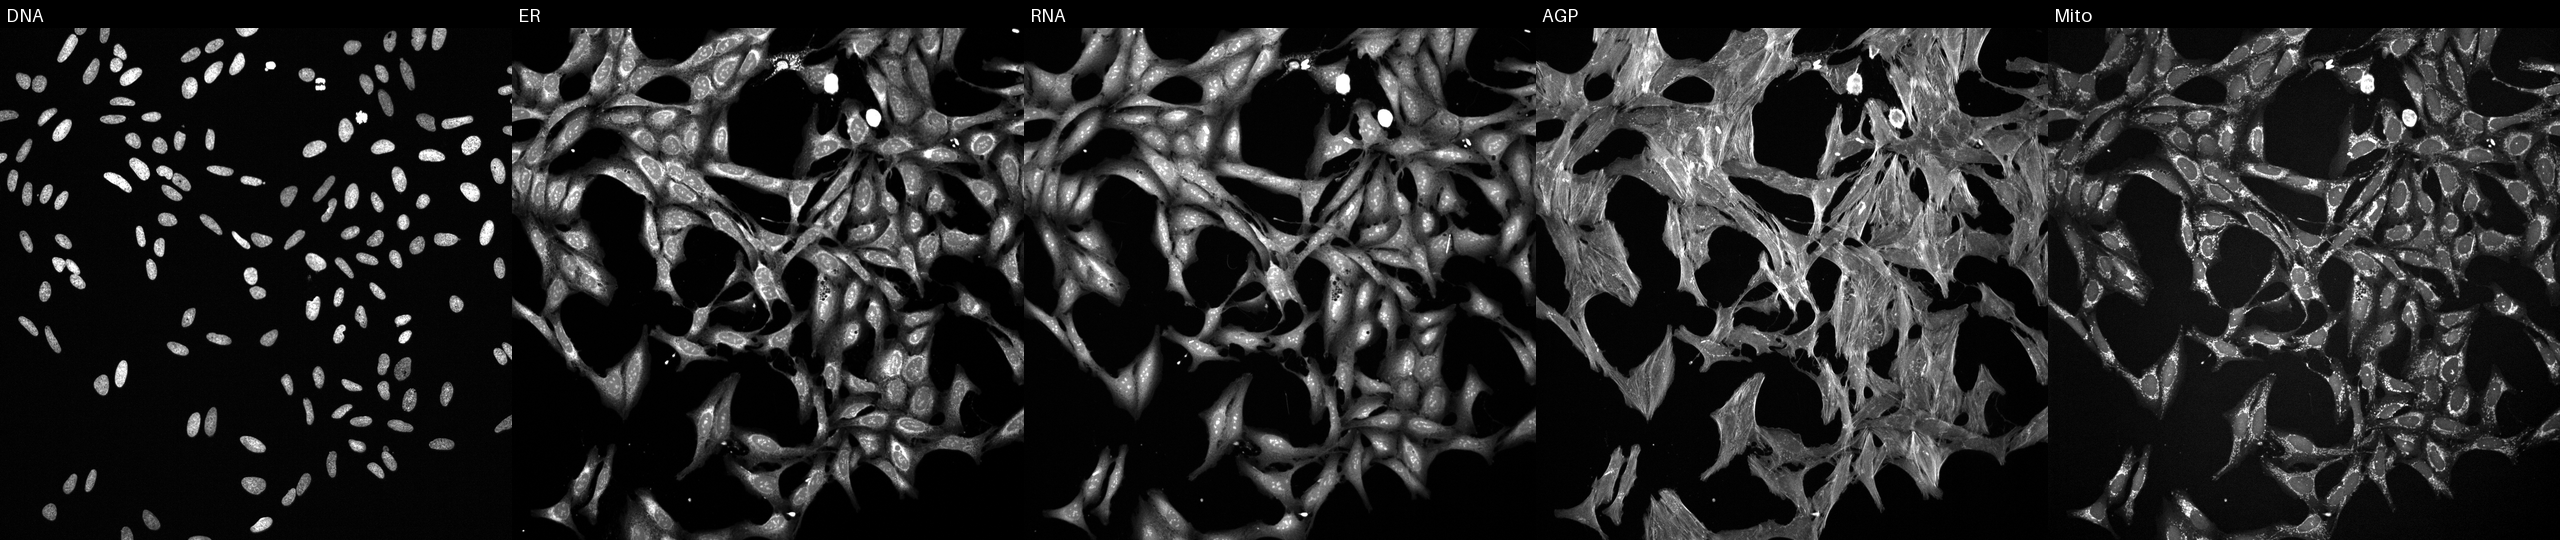
This image strip shows the five Cell Painting channels for a single field of U2OS cells treated with a small-molecule compound (InChIKey KAJXOWFGKYKMMZ-UHFFFAOYSA-N). Panels show, left to right, Hoechst 33342, concanavalin A, SYTO 14, phalloidin and WGA, MitoTracker. Source 6, plate 110000293081, well M23.